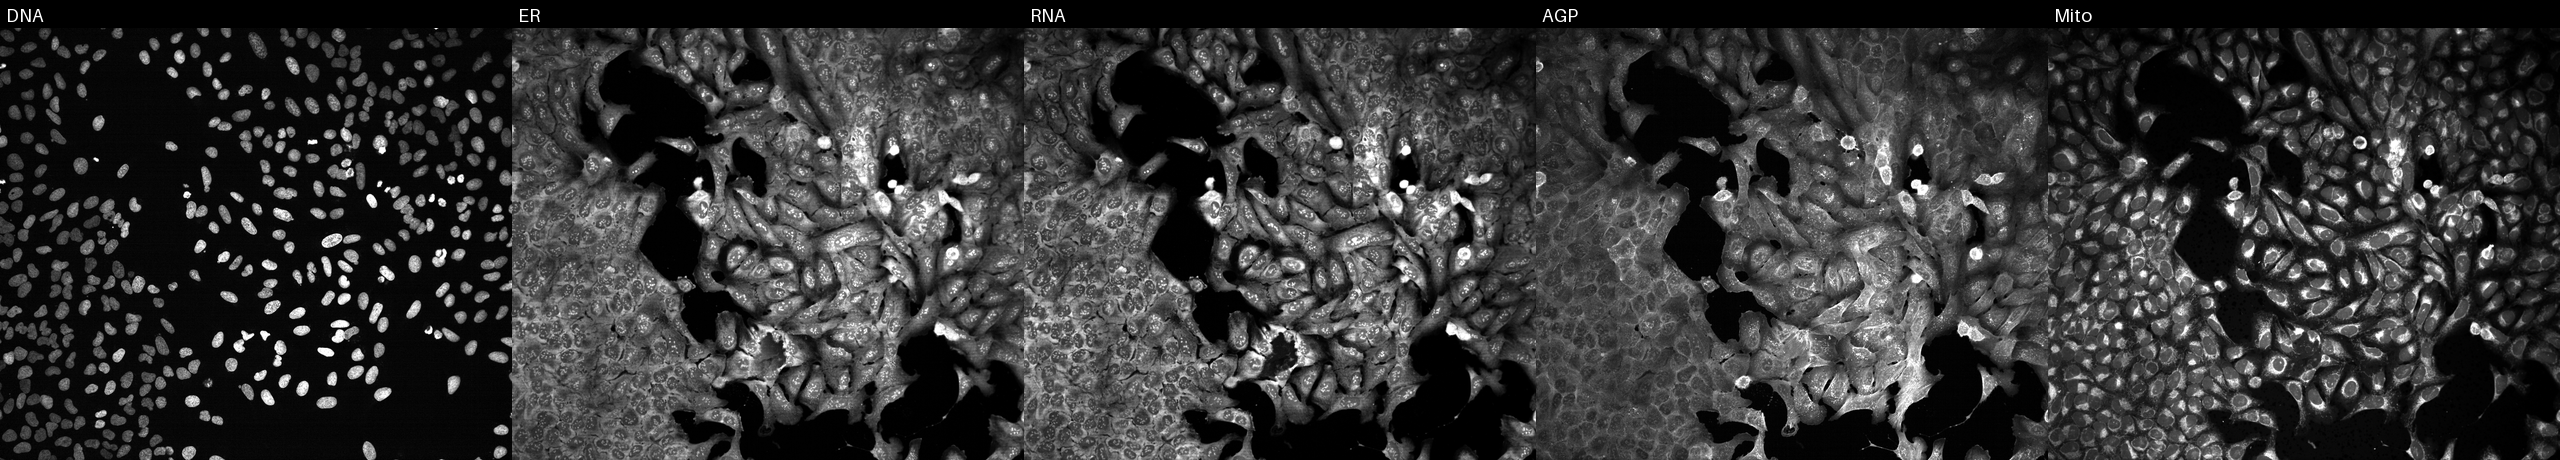
This image strip shows the five Cell Painting channels for a single field of U2OS cells following CRISPR knockout of ABHD17B (JUMP id JCP2022_800074). Channels (left→right): DNA (nuclei); ER (endoplasmic reticulum); RNA (nucleoli and cytoplasmic RNA); AGP (actin cytoskeleton, Golgi, and plasma membrane); Mito (mitochondria).